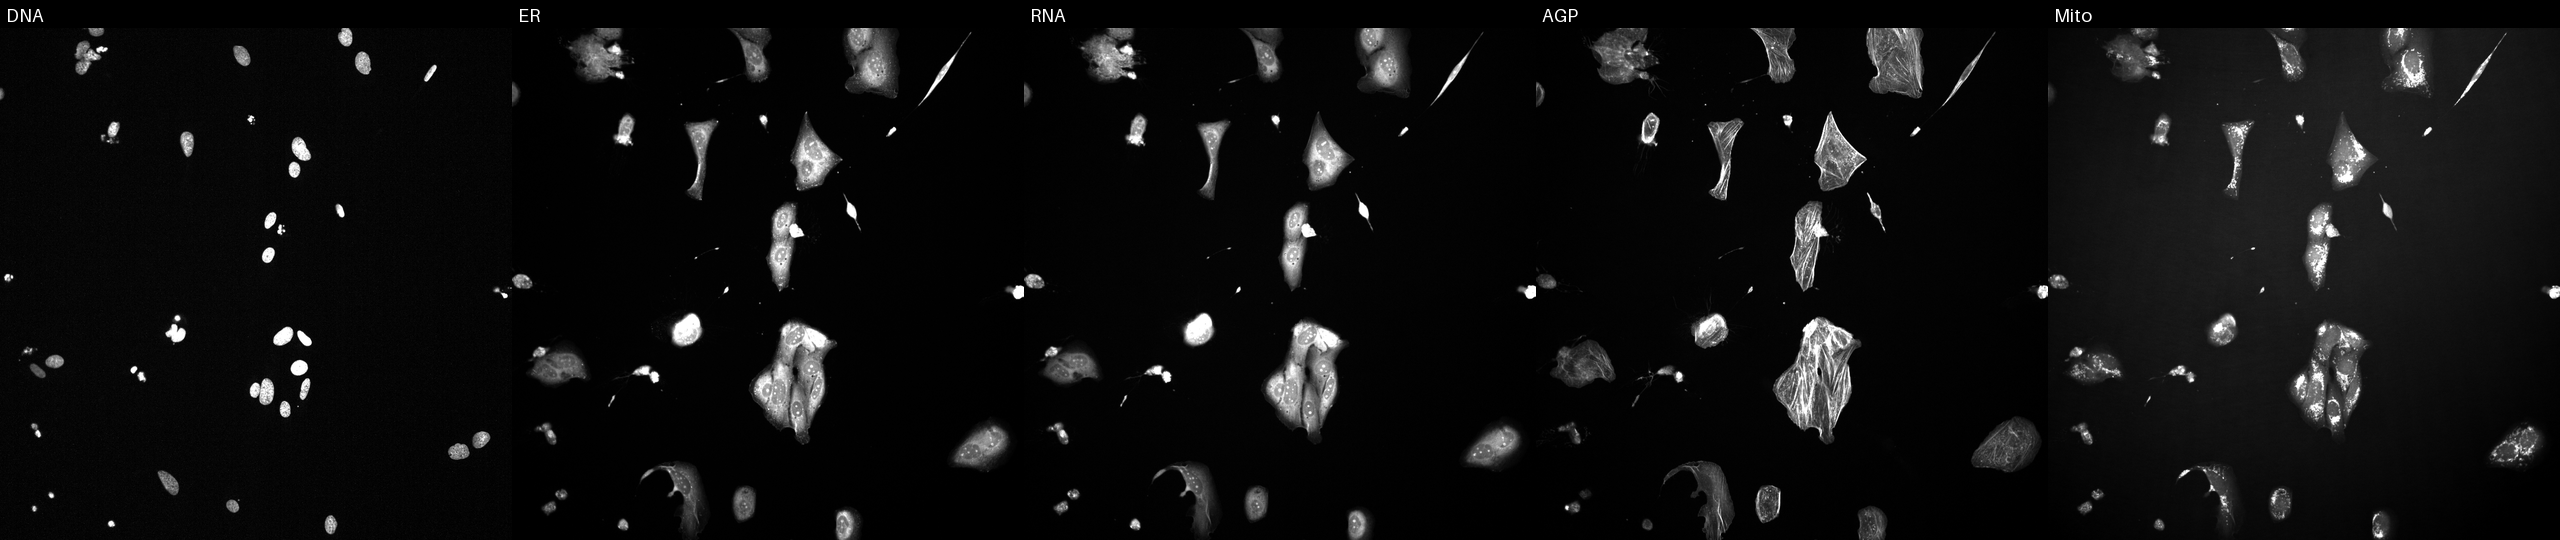
JUMP Cell Painting — TARGET2 plate. U2OS cells perturbed with a small-molecule compound (InChIKey HGMSUJCQIUFZBJ-UHFFFAOYSA-N) (JUMP id JCP2022_030049). Channels (left→right): DNA, ER, RNA, AGP, and Mito.